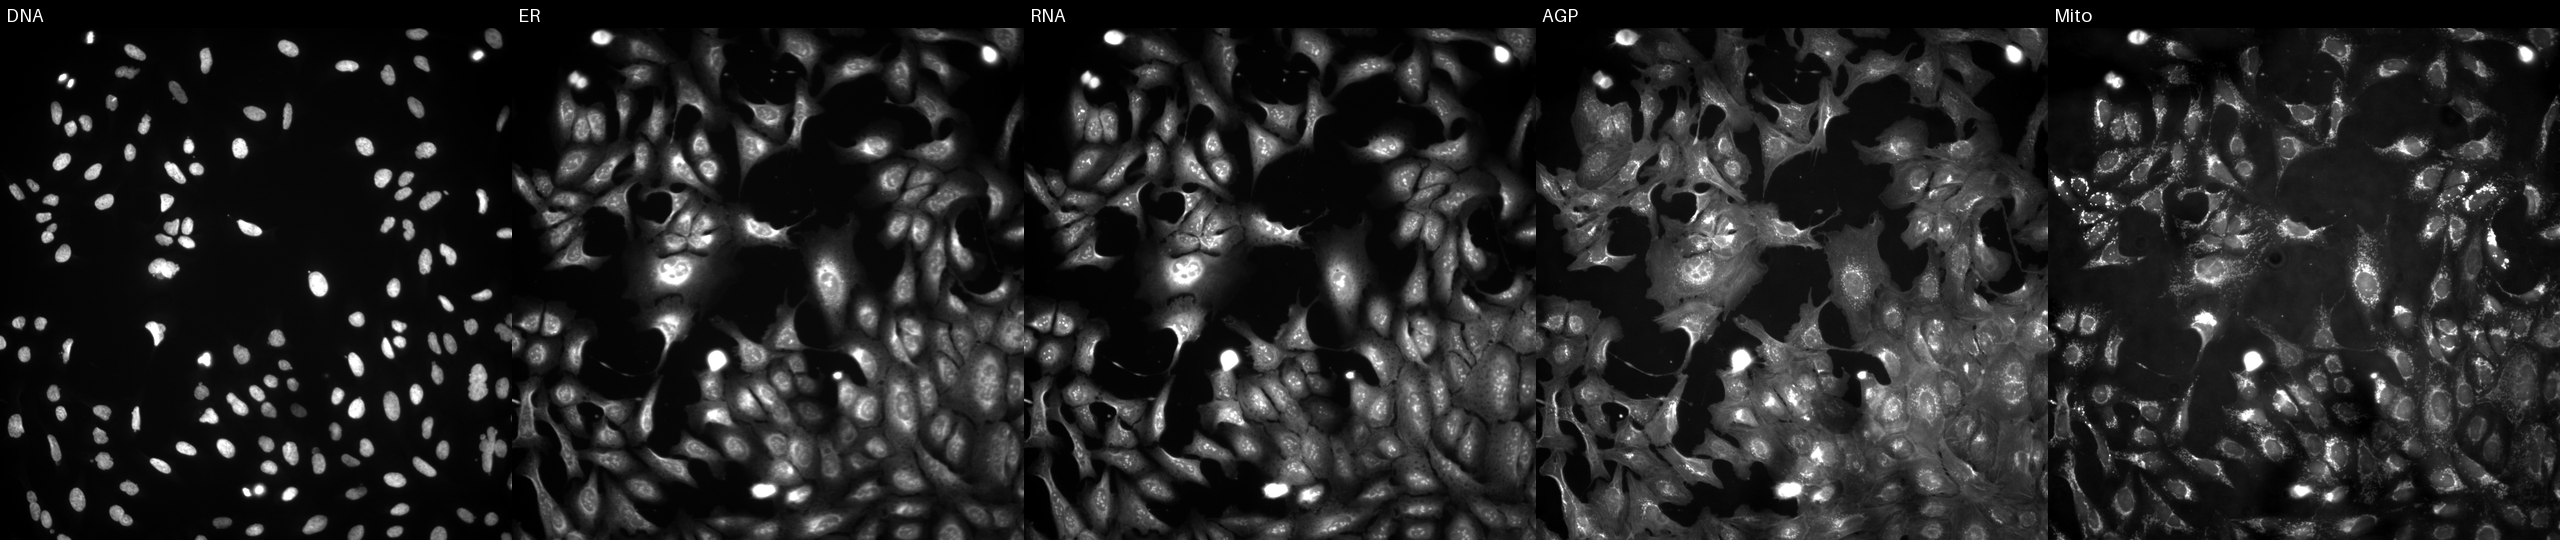
The five panels, left to right, show DNA (nuclei); ER (endoplasmic reticulum); RNA (nucleoli and cytoplasmic RNA); AGP (actin cytoskeleton, Golgi, and plasma membrane); Mito (mitochondria). U2OS osteosarcoma cells exposed to the positive-control compound LY2109761 (JUMP id JCP2022_035095). Cell Painting assay, JUMP-CP dataset.